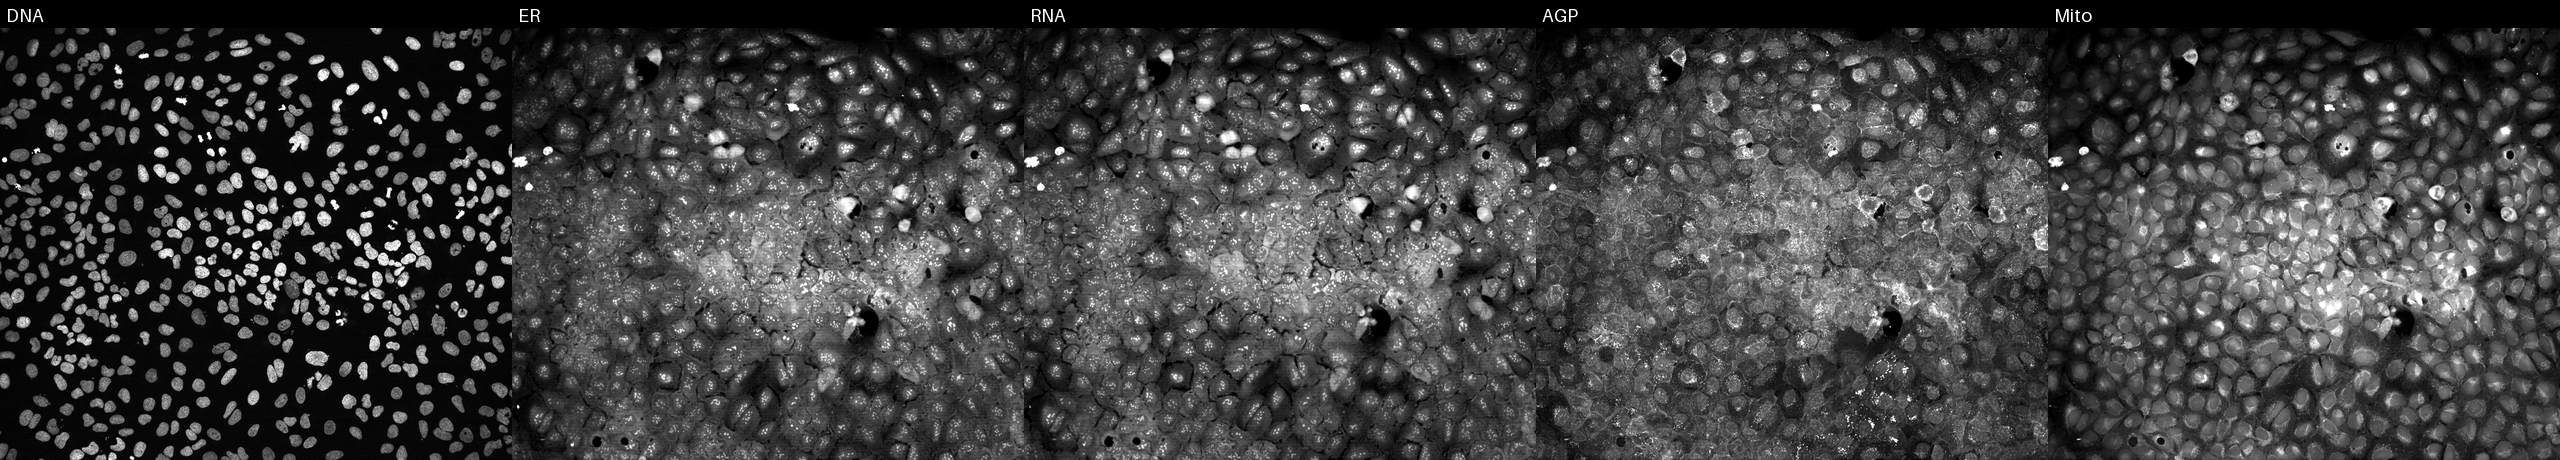
U2OS cells, Cell Painting assay, CRISPR-edited to disrupt SLFN13. Channels (left→right): DNA, ER, RNA, AGP, and Mito. Each panel is percentile-stretched 16-bit fluorescence.